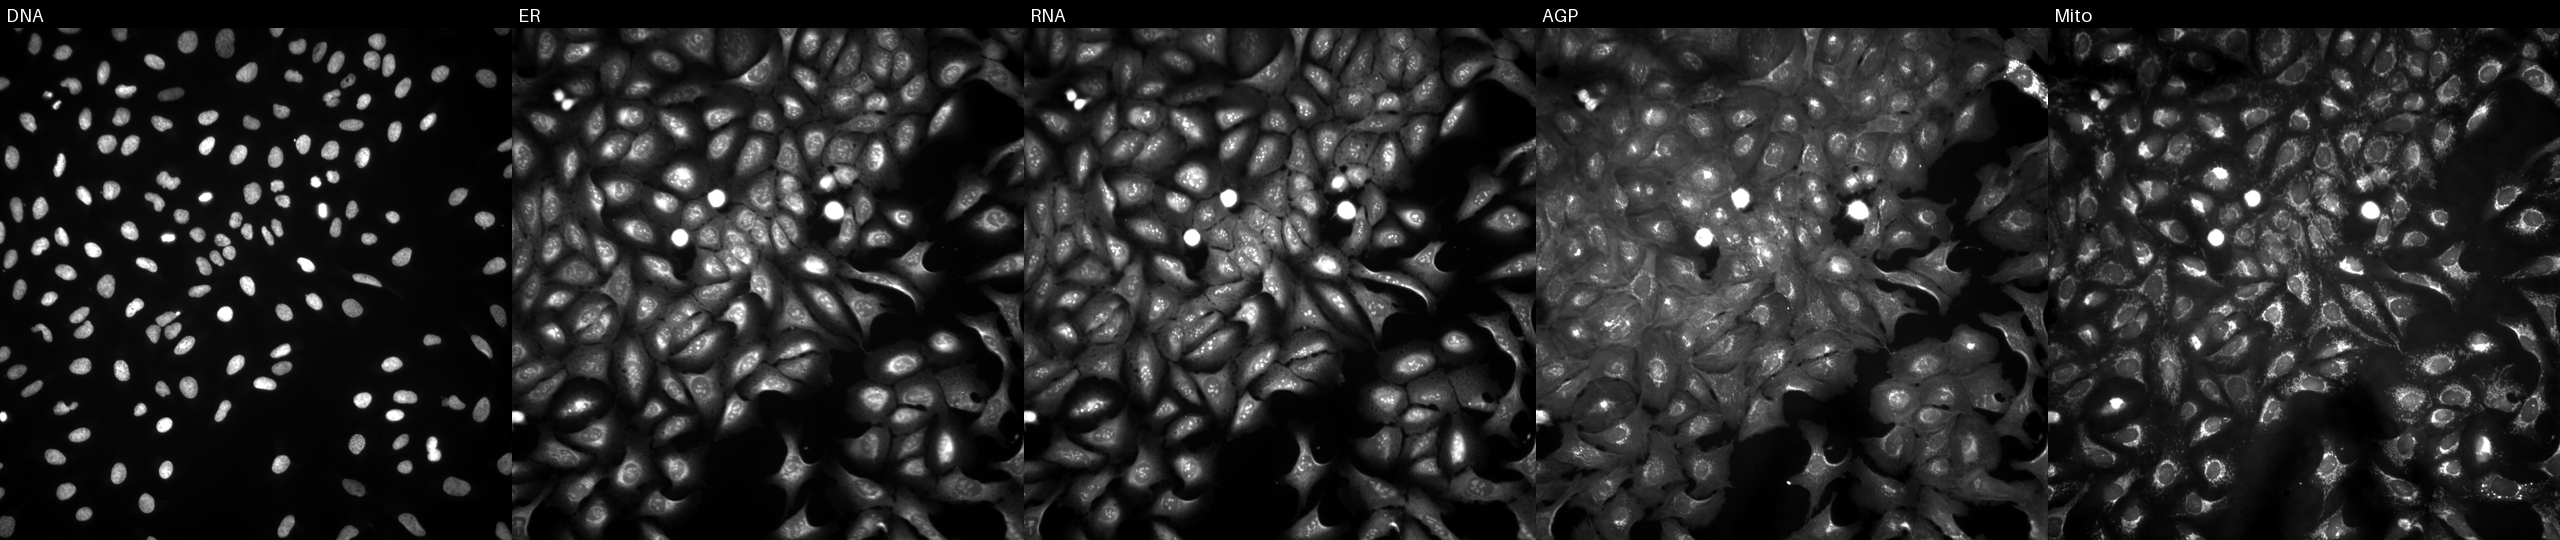
High-content fluorescence microscopy (Cell Painting). Cell line: U2OS. Perturbation: overexpressing RAD17 via ORF transduction. Panels show, left to right, Hoechst 33342, concanavalin A, SYTO 14, phalloidin and WGA, MitoTracker.